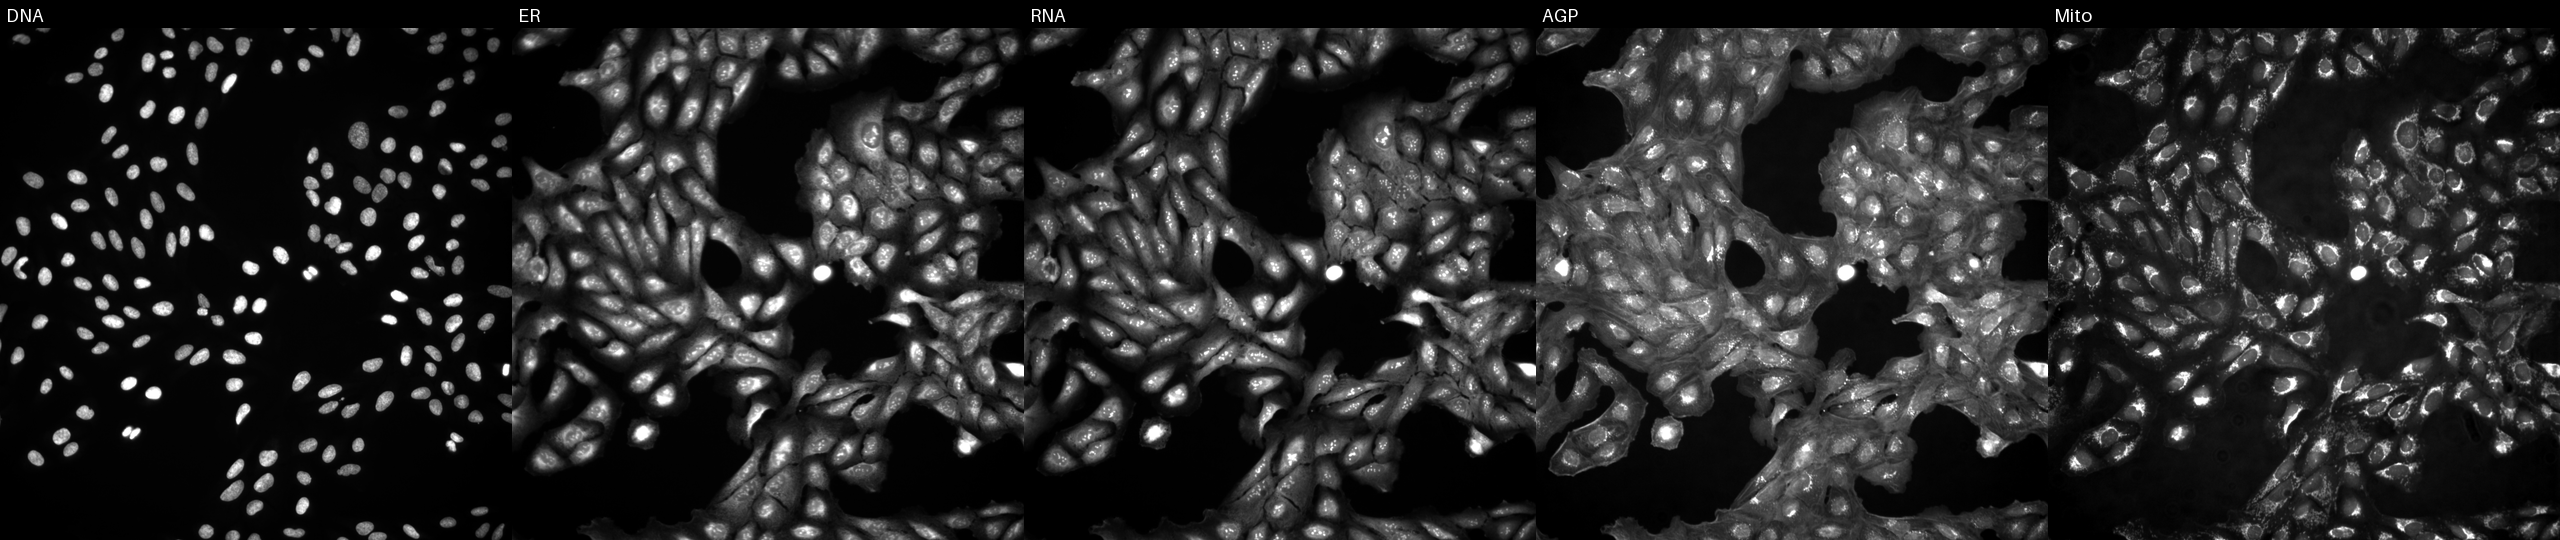
From left to right: DNA, ER, RNA, AGP, and Mito. U2OS osteosarcoma cells in an empty control well (no perturbation). Cell Painting assay, JUMP-CP dataset.